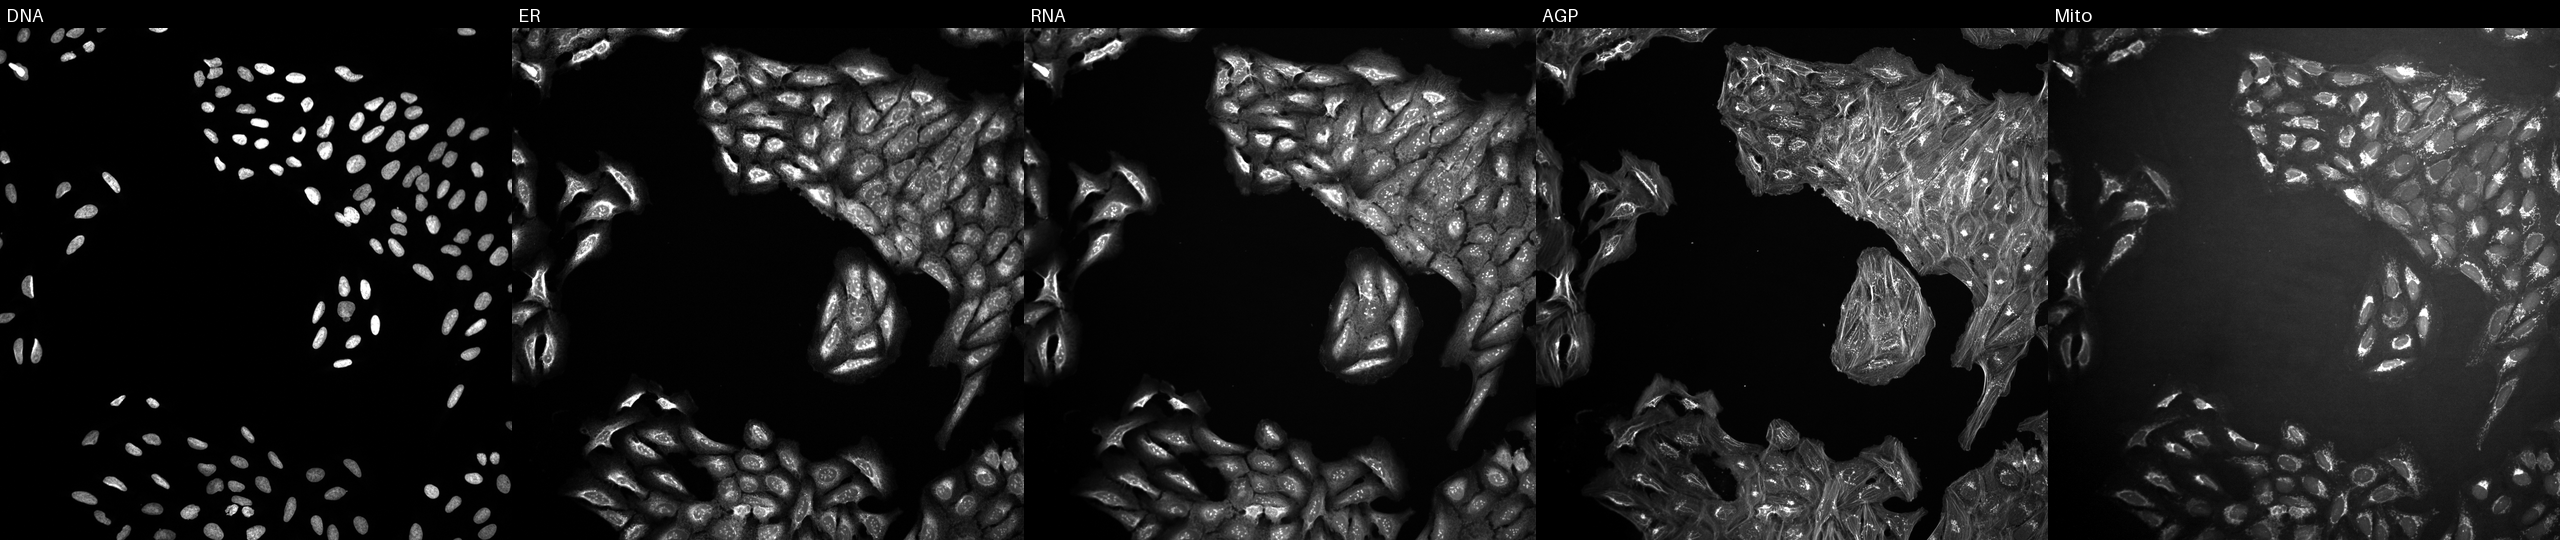
High-content fluorescence microscopy (Cell Painting). Cell line: U2OS. Perturbation: exposed to a small-molecule compound (InChIKey RCXQWKMBNDPPSA-UHFFFAOYSA-N) [SMILES: O=S(=O)(Cc1ccccc1)N1CCC(c2nnc(C(F)(F)F)o2)CC1] (JUMP id JCP2022_077552). Panels show, left to right, Hoechst 33342, concanavalin A, SYTO 14, phalloidin and WGA, MitoTracker.